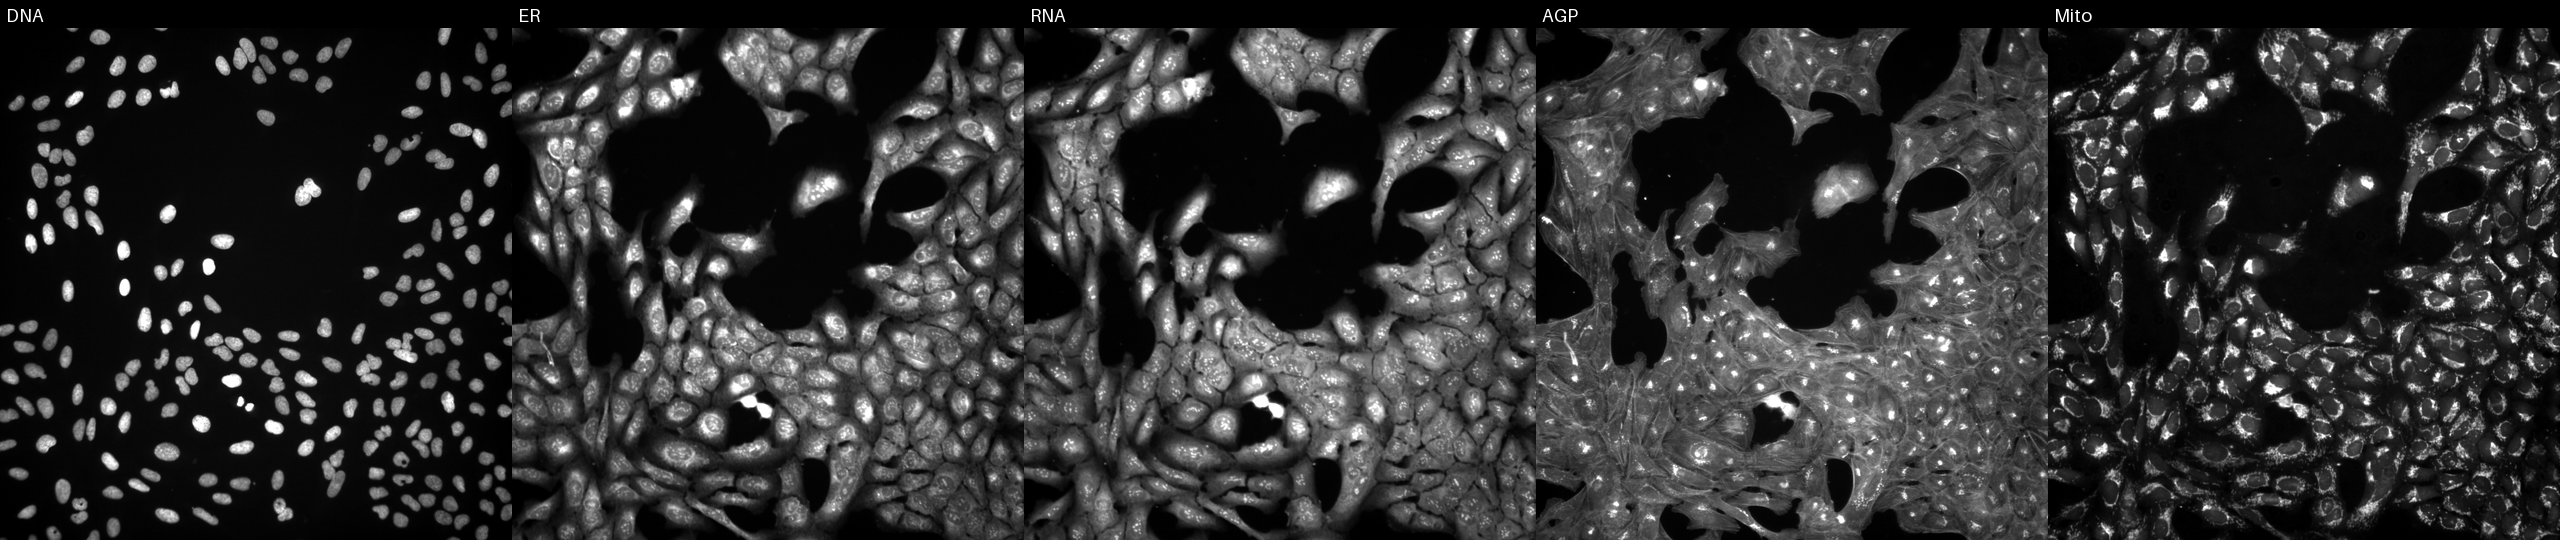
U2OS cells, Cell Painting assay, treated with a small-molecule compound (InChIKey JRBZPQRJESOFBL-UHFFFAOYSA-N). Panels show, left to right, DNA, ER, RNA, AGP, and Mito. Each panel is percentile-stretched 16-bit fluorescence.